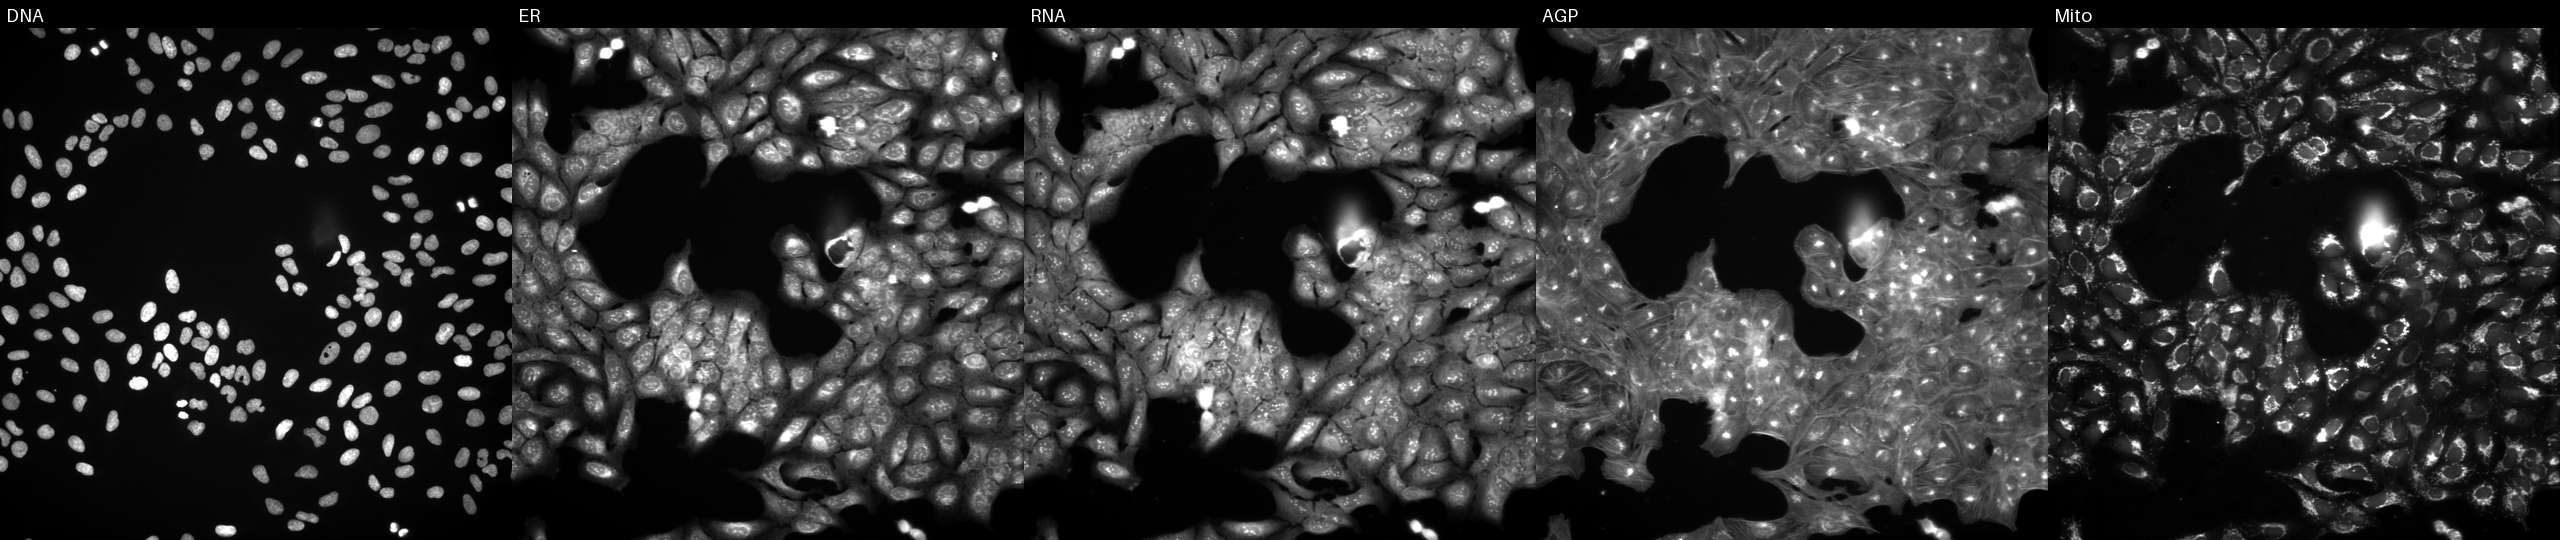
JUMP Cell Painting — COMPOUND plate. U2OS cells perturbed with a small-molecule compound (InChIKey XAVHGLRPYKSCMF-UHFFFAOYSA-N) [SMILES: Cc1ccc(N2C(=O)c3ccccc3C2(O)c2ncc[nH]2)cc1]. Channels (left→right): DNA (nuclei); ER (endoplasmic reticulum); RNA (nucleoli and cytoplasmic RNA); AGP (actin cytoskeleton, Golgi, and plasma membrane); Mito (mitochondria). Source 3, plate BR5867b3, well M20.